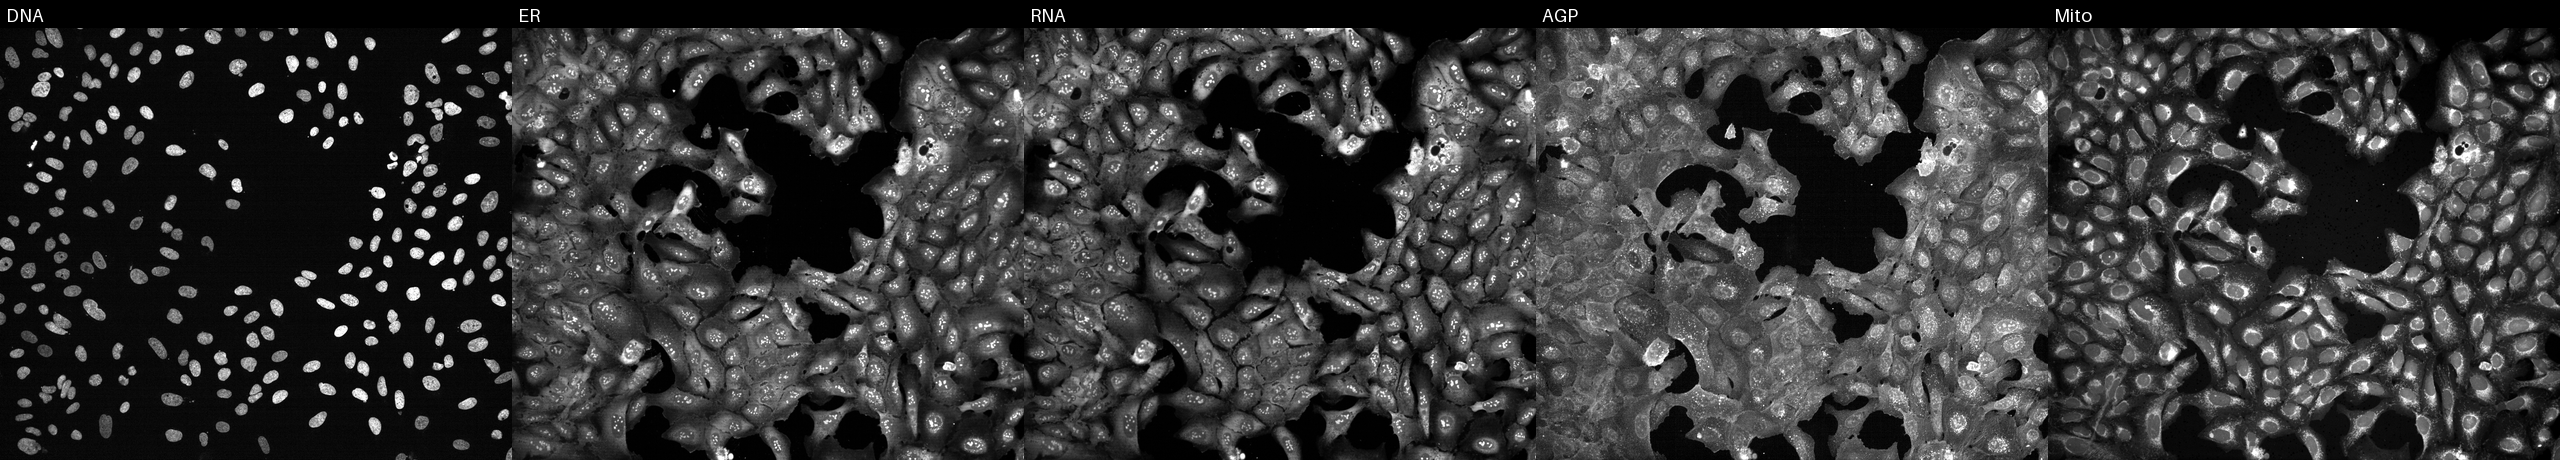
This image strip shows the five Cell Painting channels for a single field of U2OS cells following CRISPR knockout of CYP21A2. From left to right: Hoechst 33342, concanavalin A, SYTO 14, phalloidin and WGA, MitoTracker.